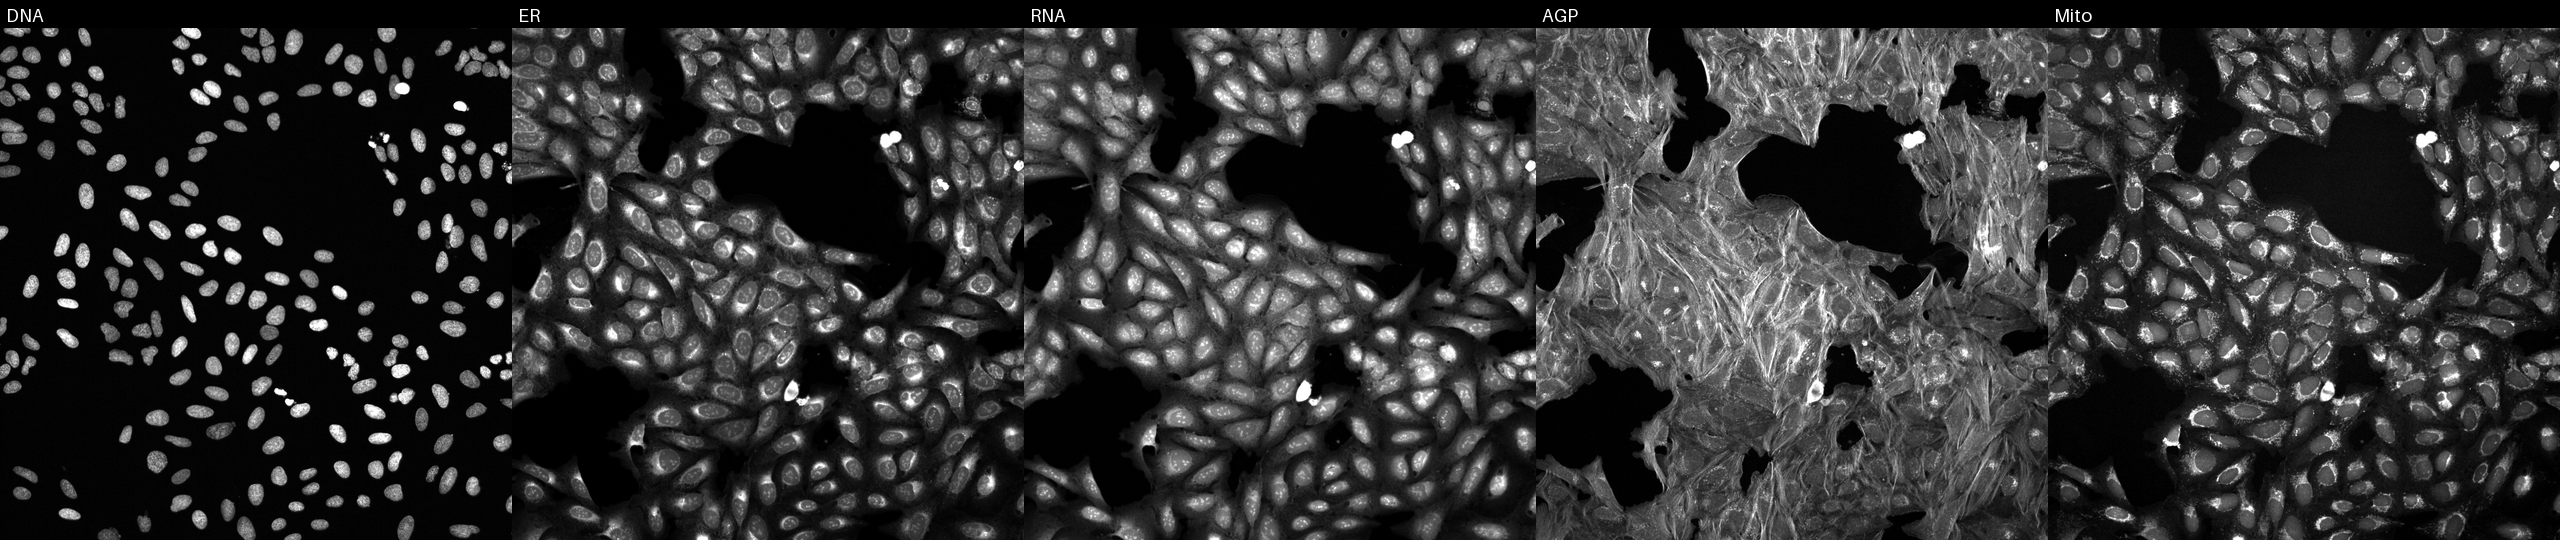
JUMP Cell Painting — TARGET2 plate. U2OS cells exposed to a small-molecule compound (InChIKey HFNKQEVNSGCOJV-UHFFFAOYSA-N). From left to right: Hoechst 33342, concanavalin A, SYTO 14, phalloidin and WGA, MitoTracker.